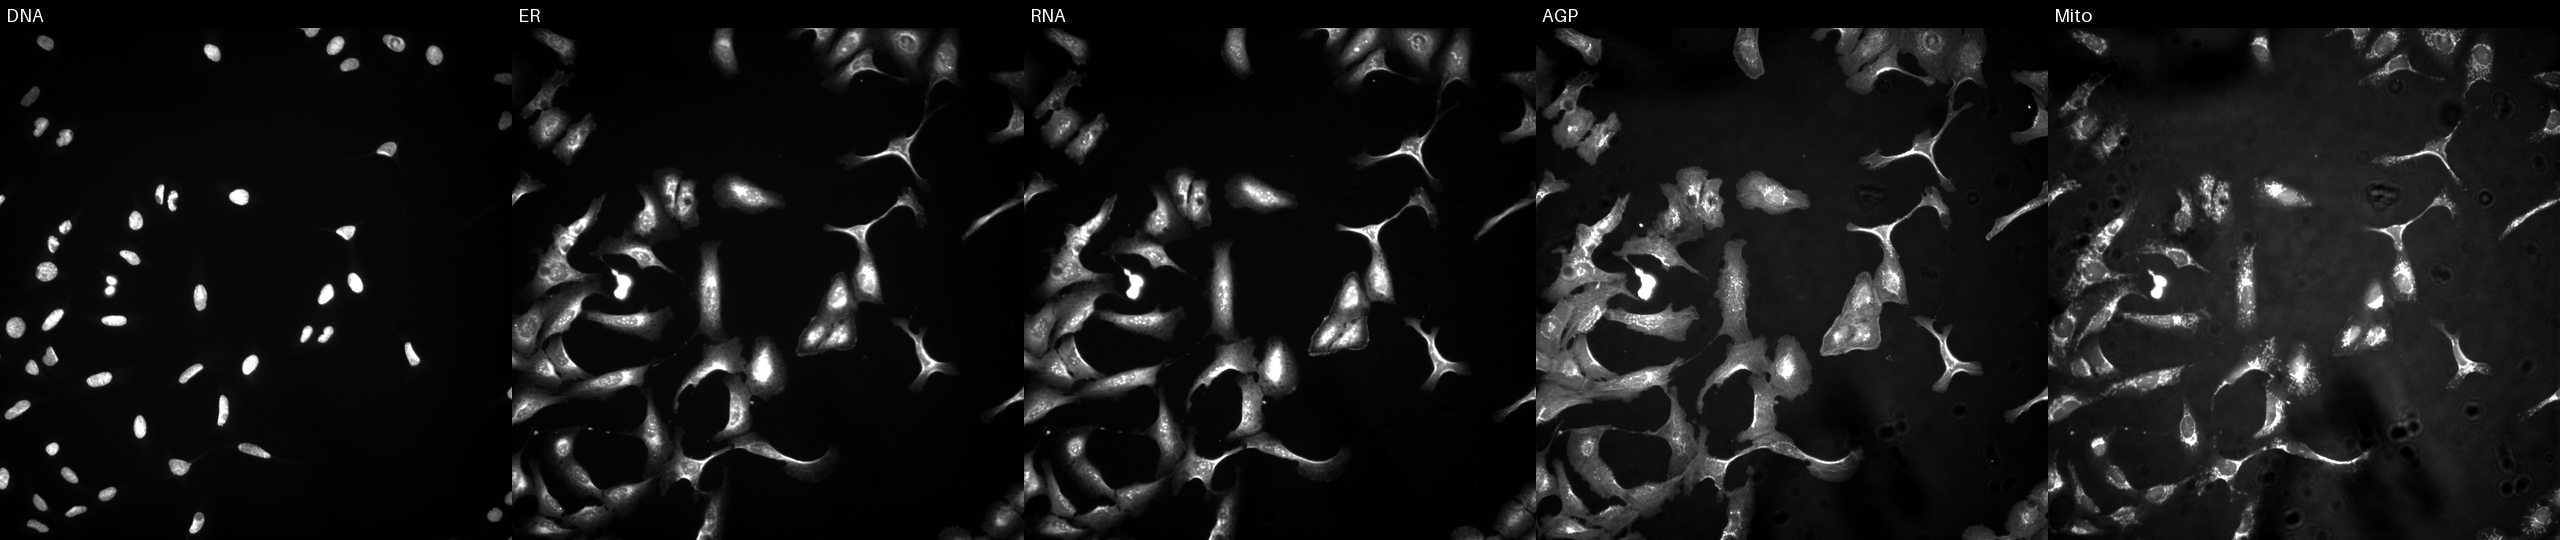
Five-channel Cell Painting image of U2OS cells transduced with an ORF construct for NUDT16 (JUMP id JCP2022_912275). From left to right: DNA, ER, RNA, AGP, and Mito.